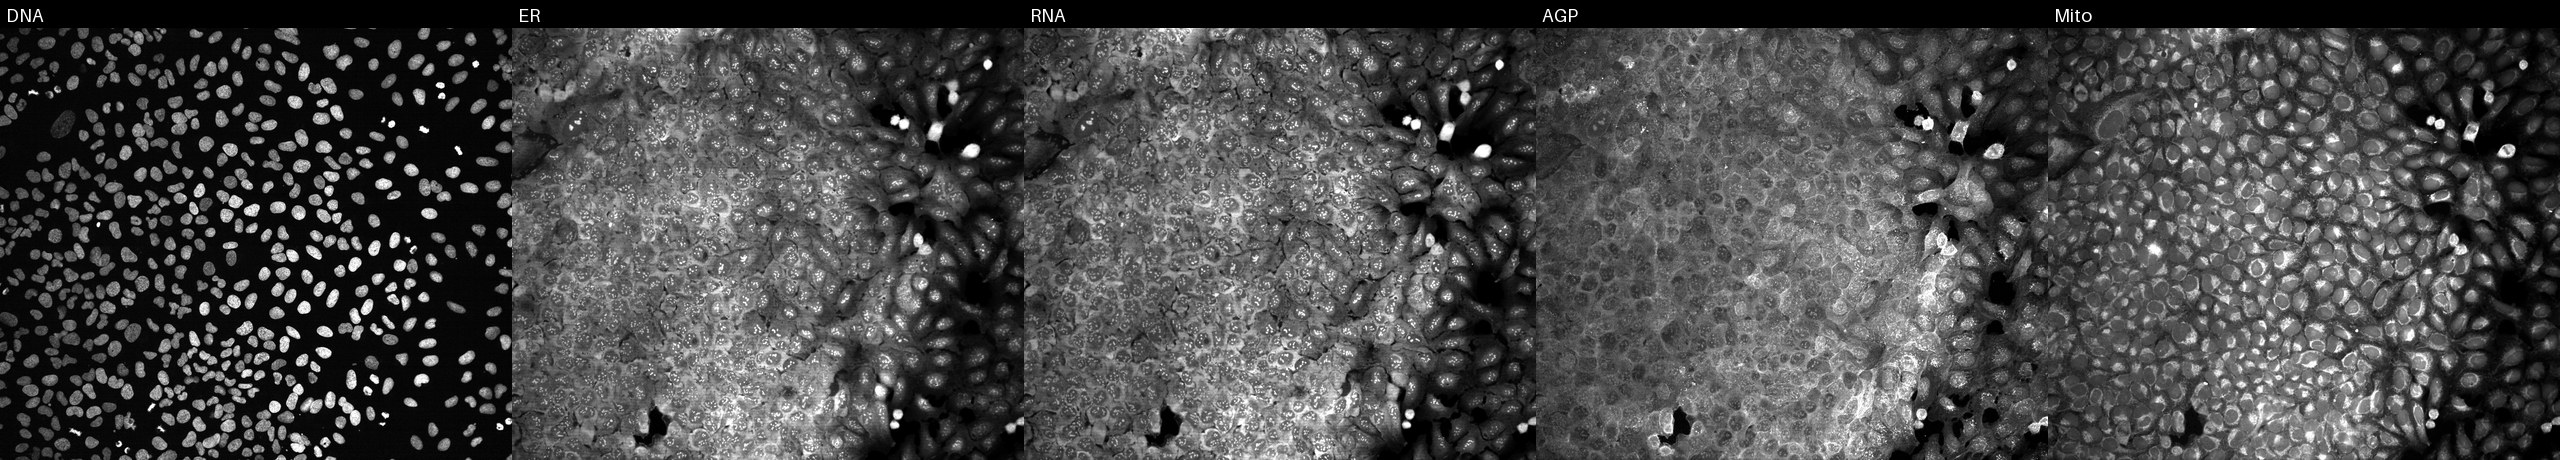
High-content fluorescence microscopy (Cell Painting). Cell line: U2OS. Perturbation: with a non-targeting CRISPR guide (negative control) (JUMP id JCP2022_800002). The five panels, left to right, show DNA (nuclei); ER (endoplasmic reticulum); RNA (nucleoli and cytoplasmic RNA); AGP (actin cytoskeleton, Golgi, and plasma membrane); Mito (mitochondria). Source 13, plate CP-CC9-R5-01, well J02.